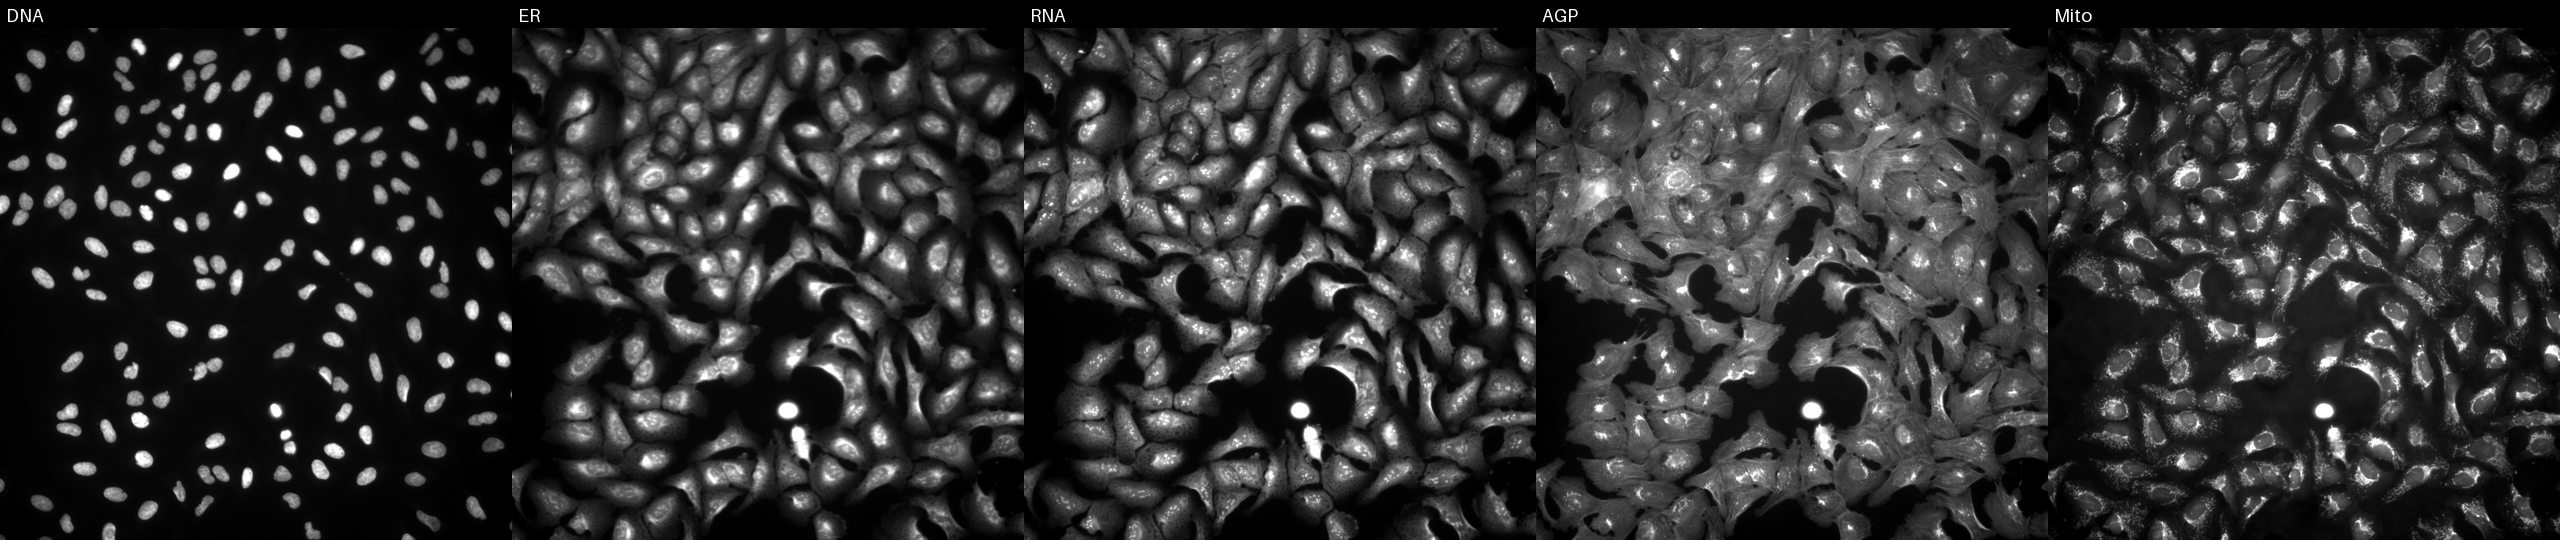
JUMP Cell Painting — ORF plate. U2OS cells transduced with an ORF construct for TCIM. The five panels, left to right, show Hoechst 33342, concanavalin A, SYTO 14, phalloidin and WGA, MitoTracker.